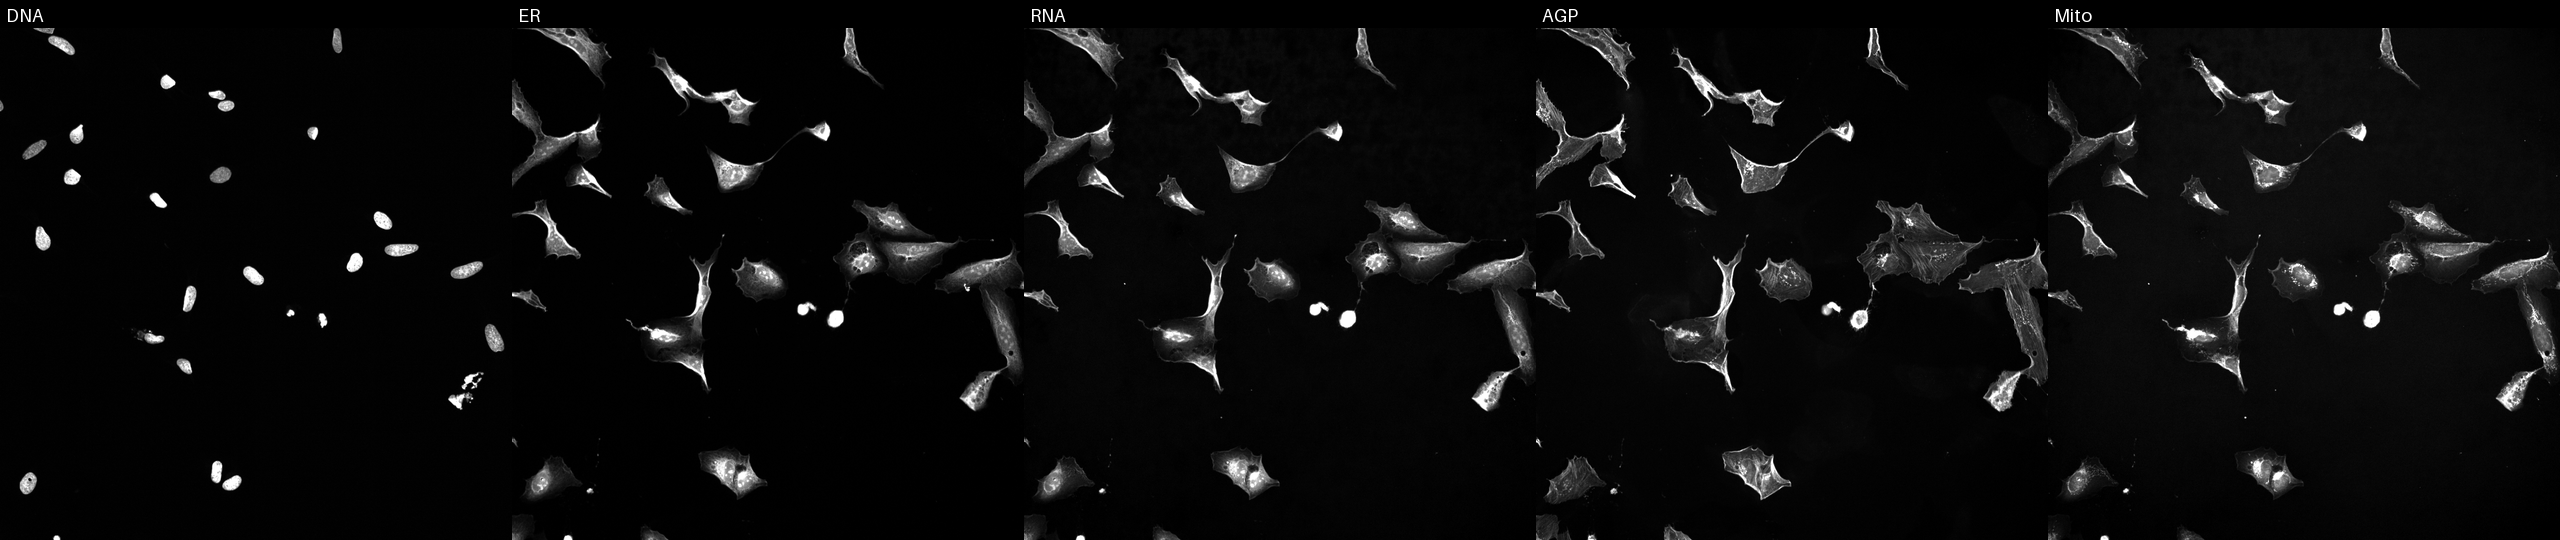
High-content fluorescence microscopy (Cell Painting). Cell line: U2OS. Perturbation: exposed to a small-molecule compound (InChIKey MNYJJHBAEYKXEG-UHFFFAOYSA-N) (JUMP id JCP2022_055397). From left to right: DNA, ER, RNA, AGP, and Mito.